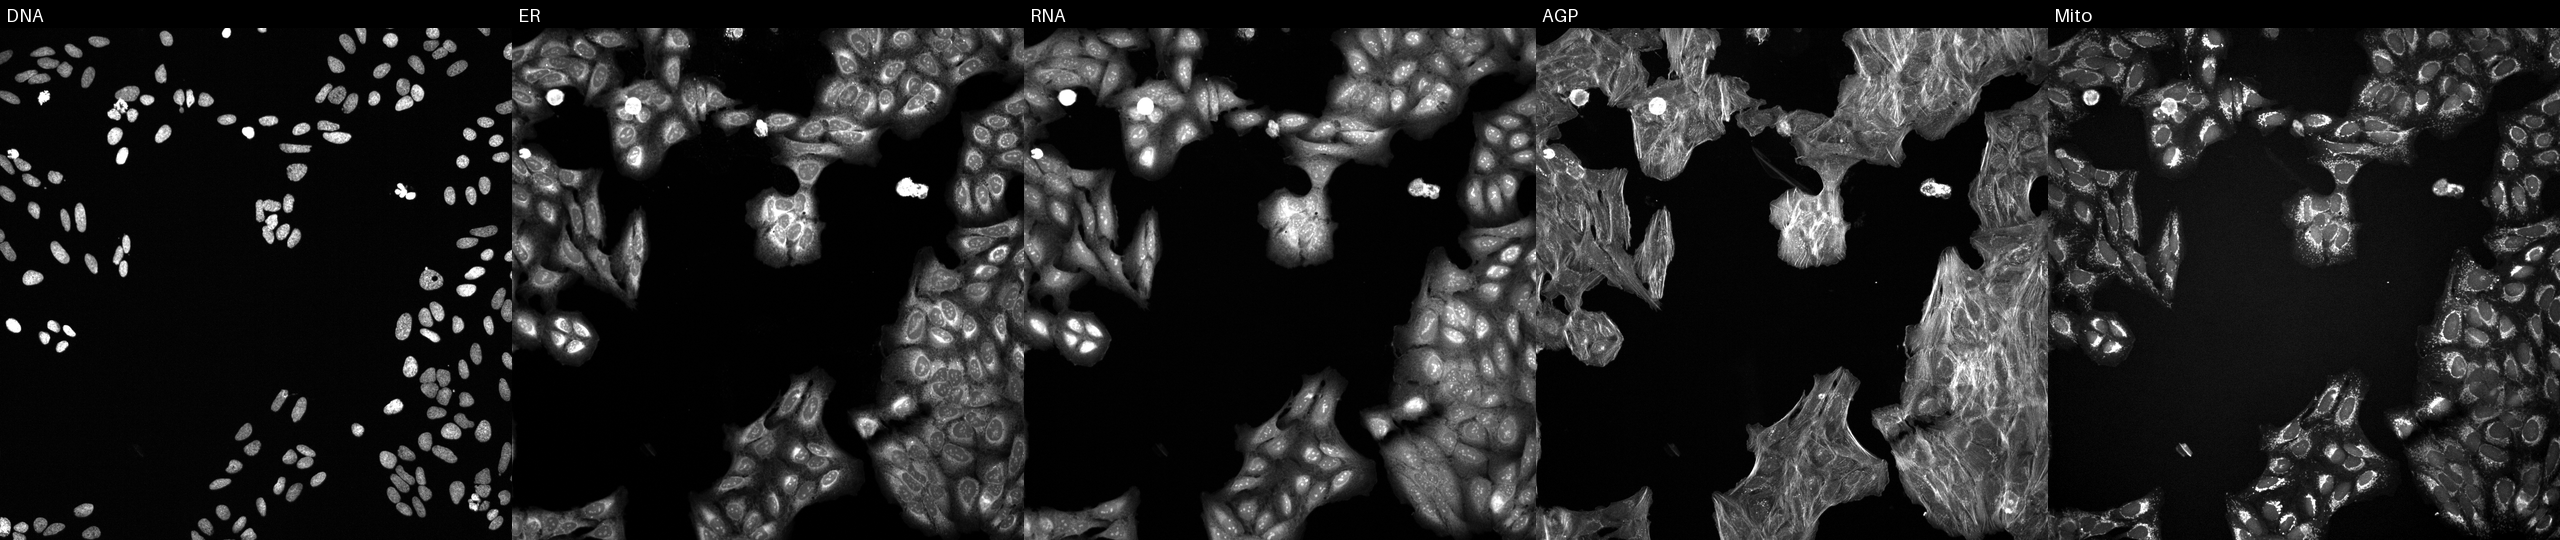
This image strip shows the five Cell Painting channels for a single field of U2OS cells exposed to a small-molecule compound (JUMP id JCP2022_015955). Channels (left→right): DNA, ER, RNA, AGP, and Mito. Source 6, plate 110000293093, well J03.